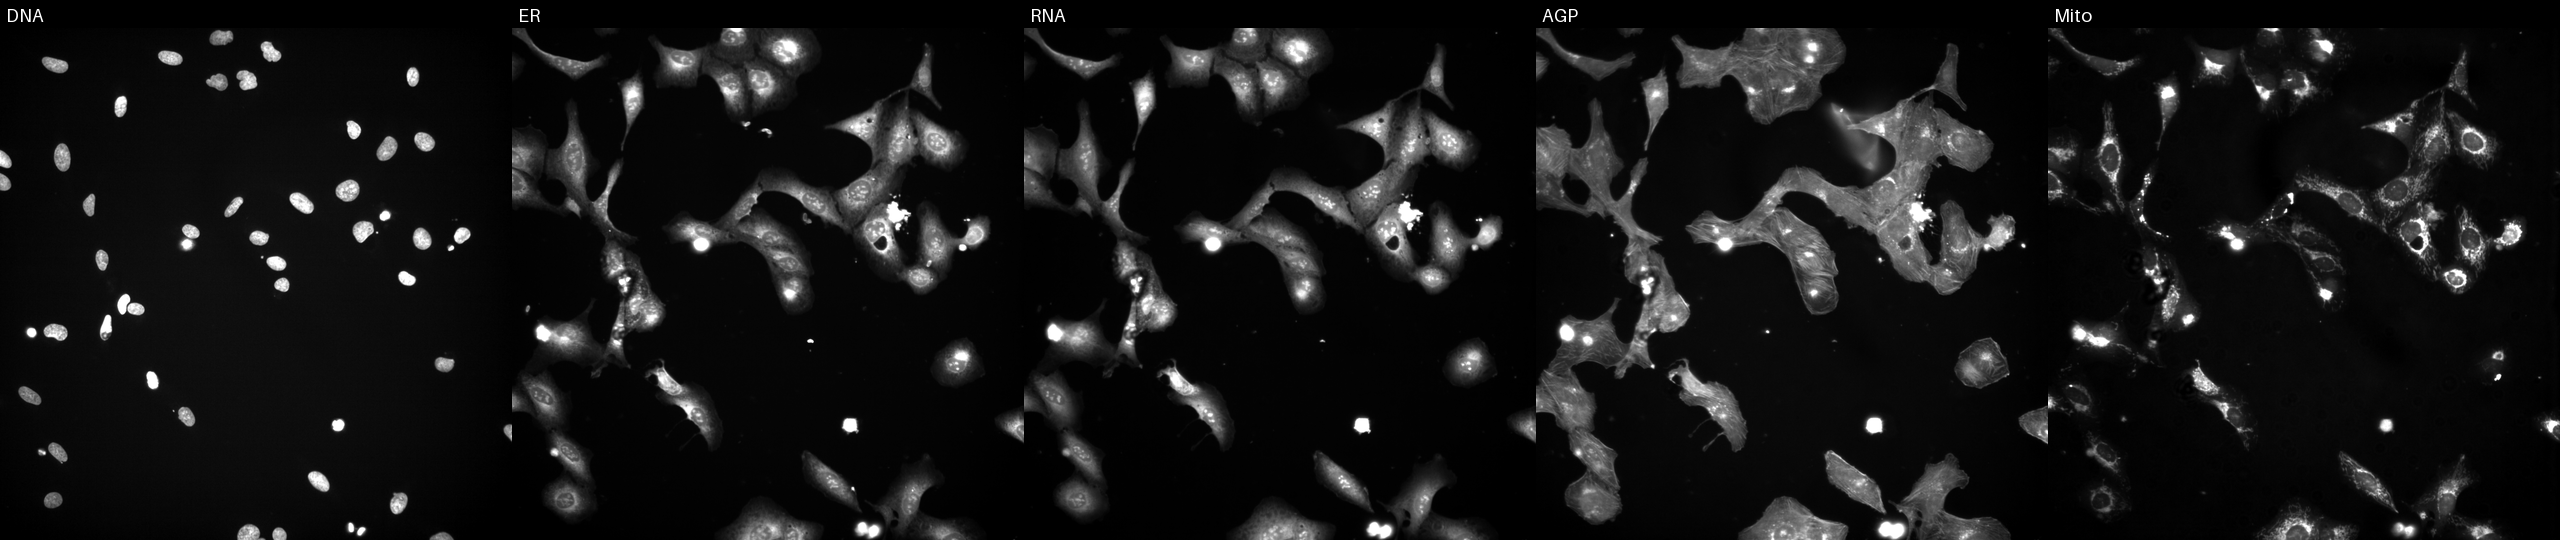
JUMP Cell Painting — TARGET2 plate. U2OS cells perturbed with a small-molecule compound (JUMP id JCP2022_032771). Channels (left→right): DNA (nuclei); ER (endoplasmic reticulum); RNA (nucleoli and cytoplasmic RNA); AGP (actin cytoskeleton, Golgi, and plasma membrane); Mito (mitochondria).